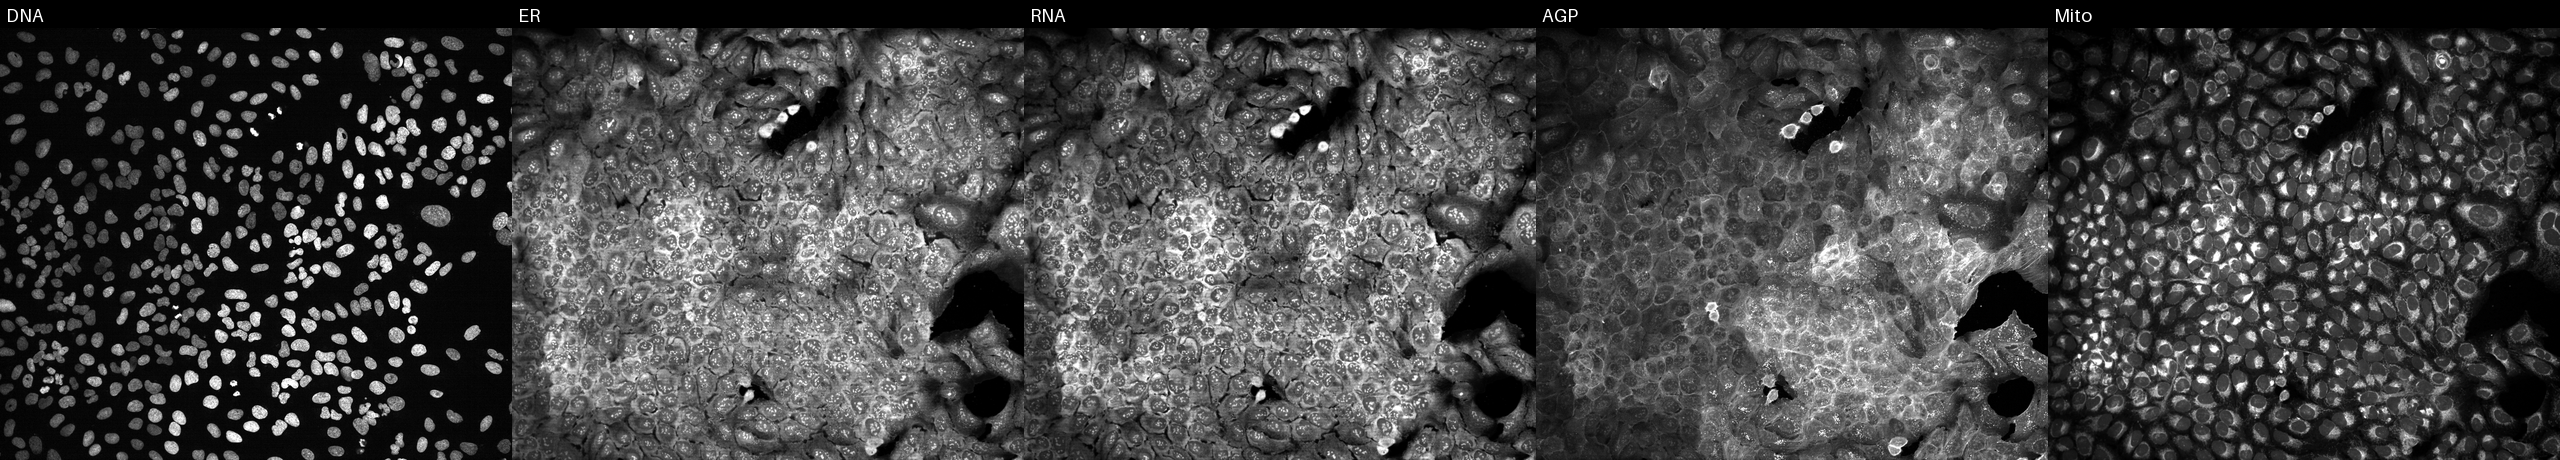
High-content fluorescence microscopy (Cell Painting). Cell line: U2OS. Perturbation: CRISPR-edited to disrupt SPG7. The five panels, left to right, show DNA (nuclei); ER (endoplasmic reticulum); RNA (nucleoli and cytoplasmic RNA); AGP (actin cytoskeleton, Golgi, and plasma membrane); Mito (mitochondria).